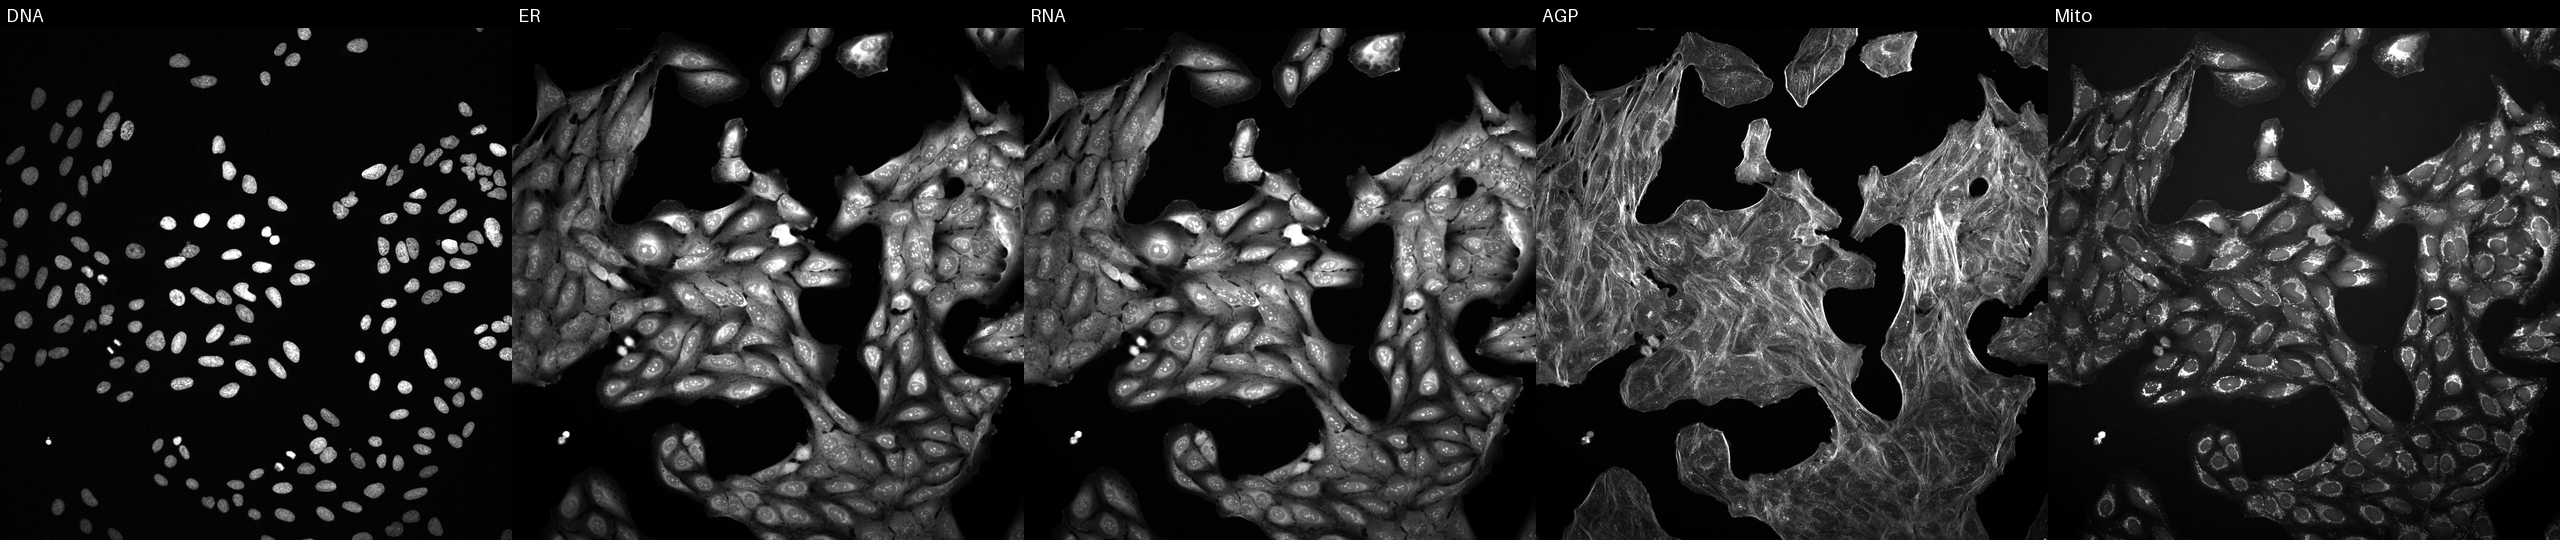
Five-channel Cell Painting image of U2OS cells exposed to the positive-control compound dexamethasone. Panels show, left to right, DNA, ER, RNA, AGP, and Mito. Source 2, plate 1053597936, well K02.